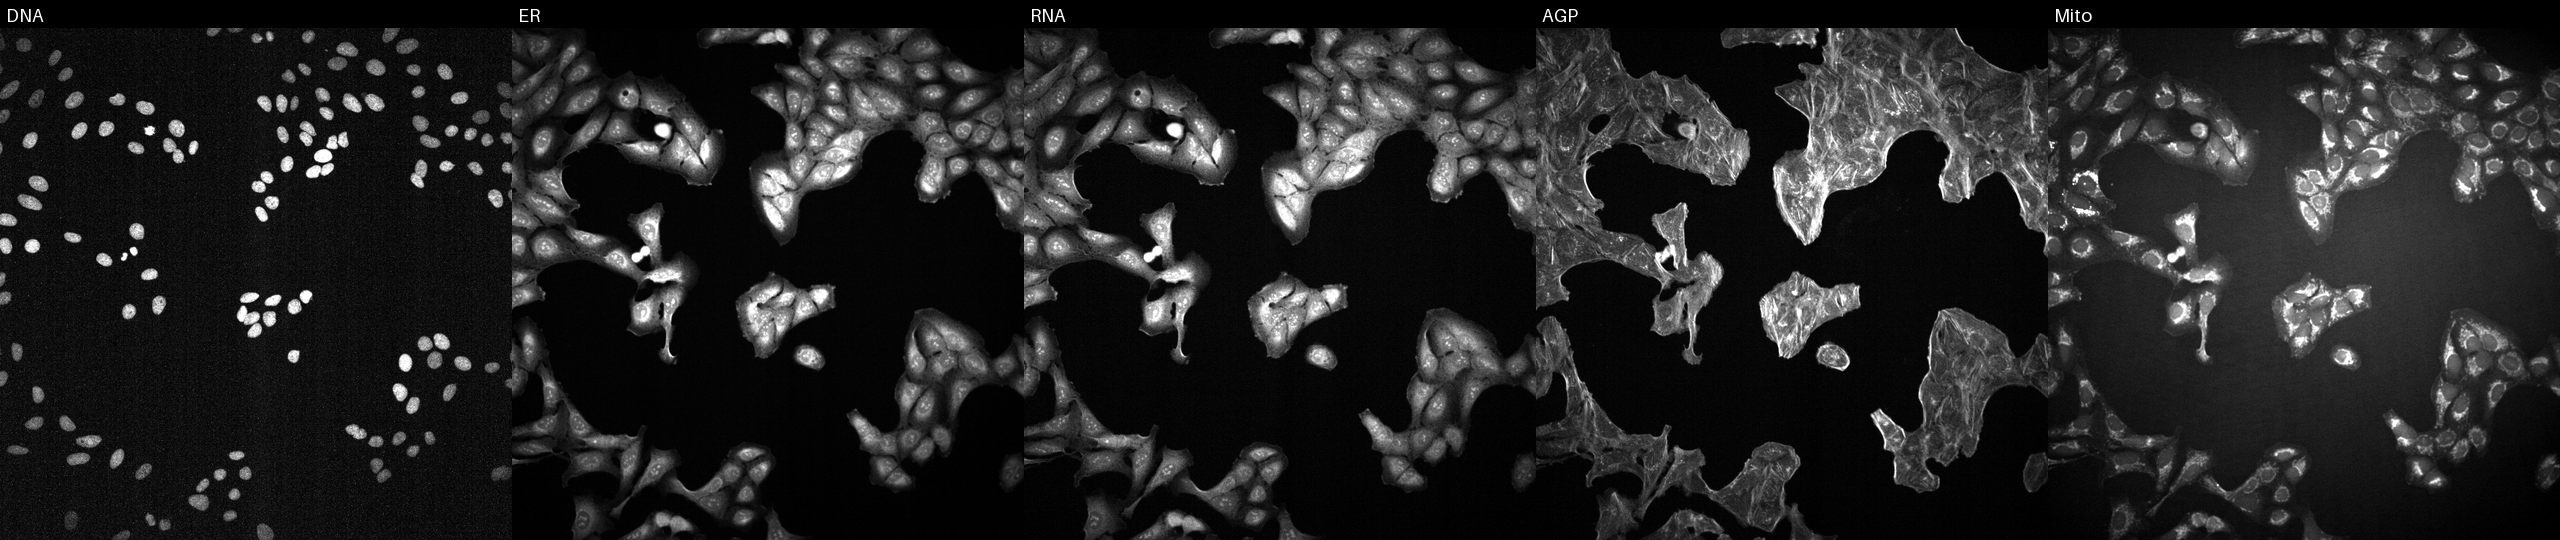
High-content fluorescence microscopy (Cell Painting). Cell line: U2OS. Perturbation: exposed to a small-molecule compound (InChIKey PBBGSZCBWVPOOL-UHFFFAOYSA-N) (JUMP id JCP2022_067426). The five panels, left to right, show Hoechst 33342, concanavalin A, SYTO 14, phalloidin and WGA, MitoTracker.